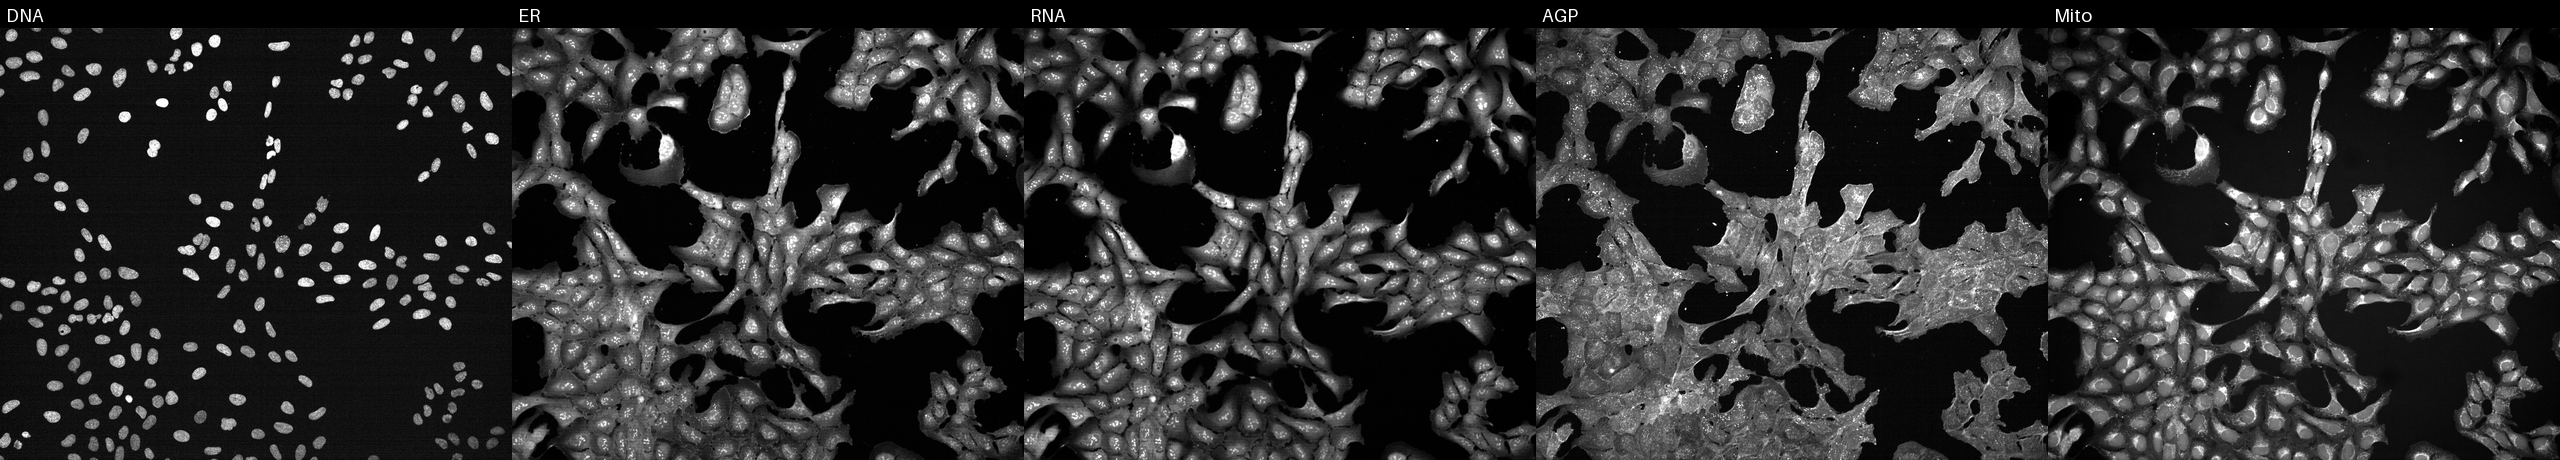
This image strip shows the five Cell Painting channels for a single field of U2OS cells perturbed with a small-molecule compound (InChIKey PHLBKPHSAVXXEF-UHFFFAOYSA-N). The five panels, left to right, show DNA (nuclei); ER (endoplasmic reticulum); RNA (nucleoli and cytoplasmic RNA); AGP (actin cytoskeleton, Golgi, and plasma membrane); Mito (mitochondria). Source 7, plate CP2-SC1-25, well L16.